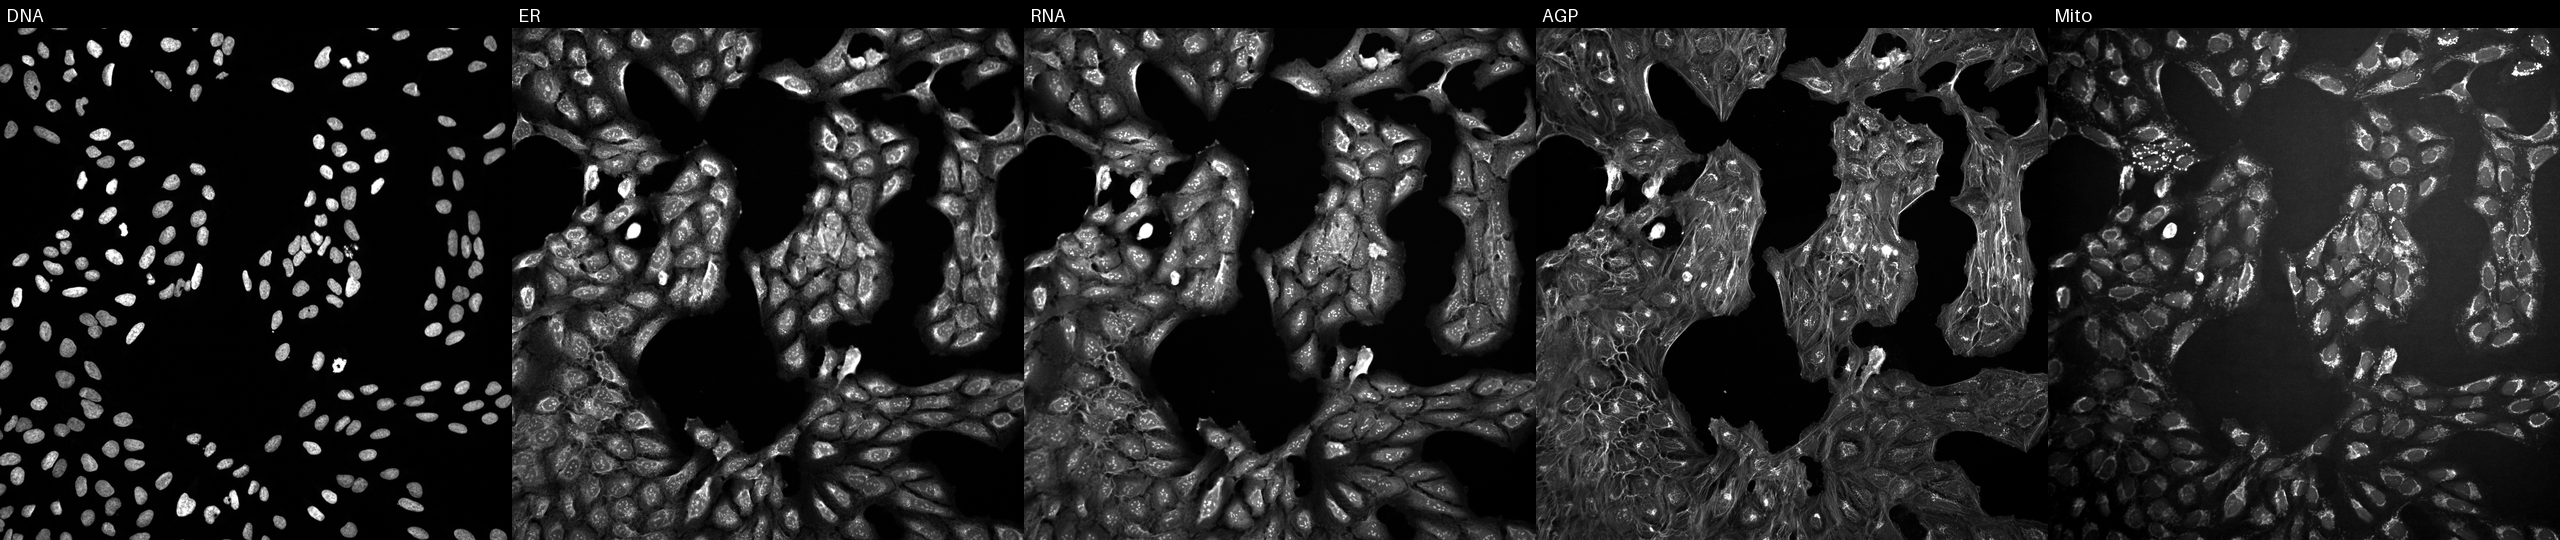
From left to right: DNA, ER, RNA, AGP, and Mito. U2OS osteosarcoma cells in an empty control well (no perturbation). Cell Painting assay, JUMP-CP dataset. Source 10, plate Dest210531-152324, well D18.